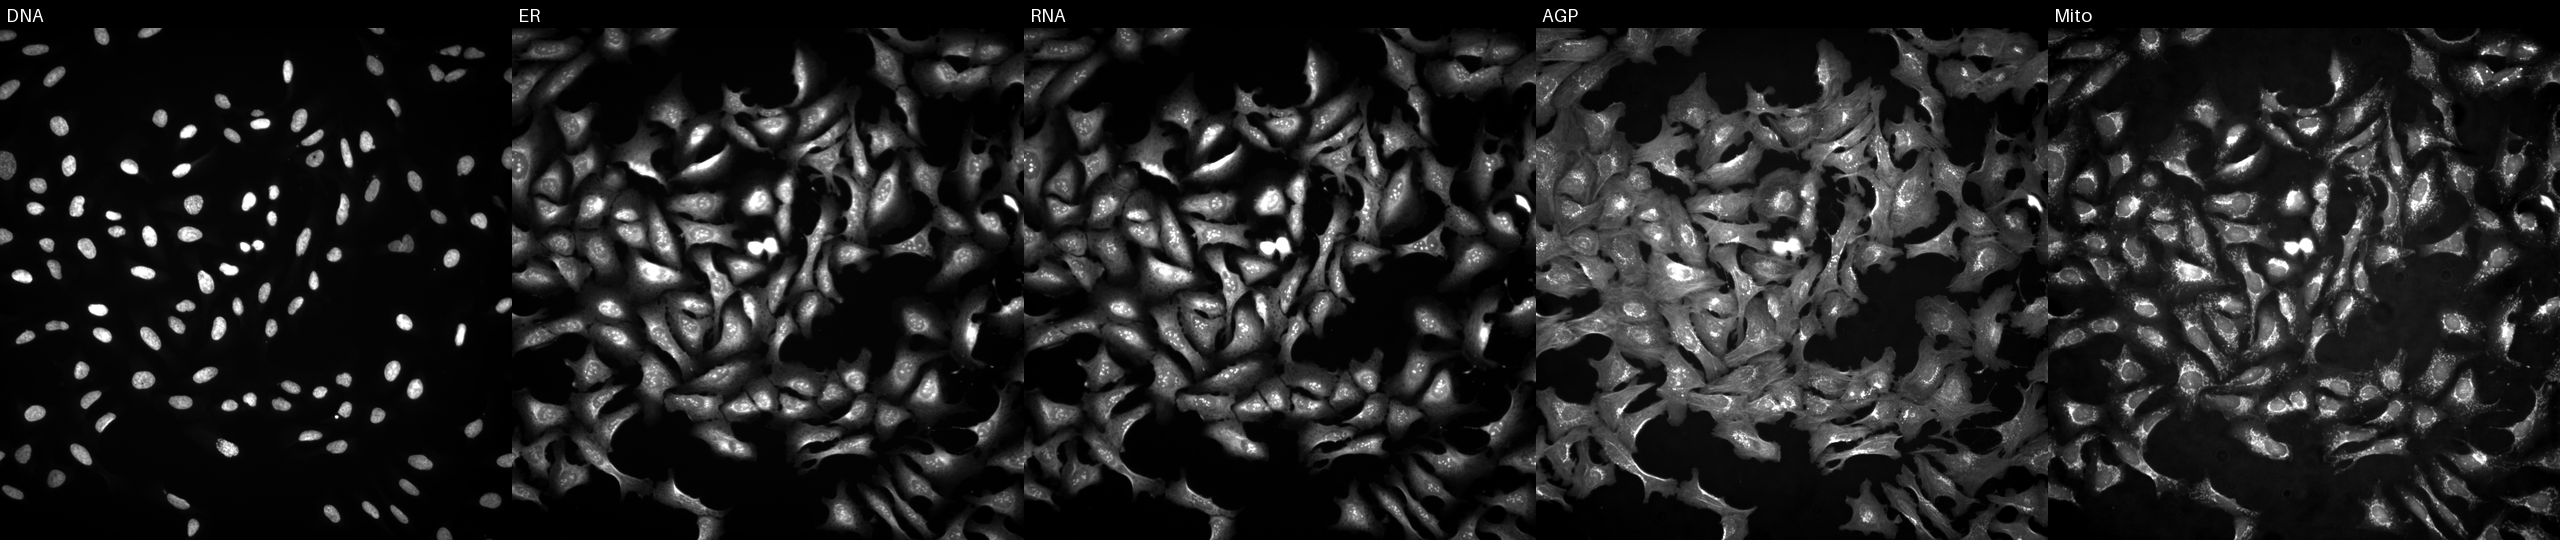
JUMP Cell Painting — ORF plate. U2OS cells transduced with an ORF construct for SPEG (JUMP id JCP2022_902235). Panels show, left to right, DNA (nuclei); ER (endoplasmic reticulum); RNA (nucleoli and cytoplasmic RNA); AGP (actin cytoskeleton, Golgi, and plasma membrane); Mito (mitochondria).